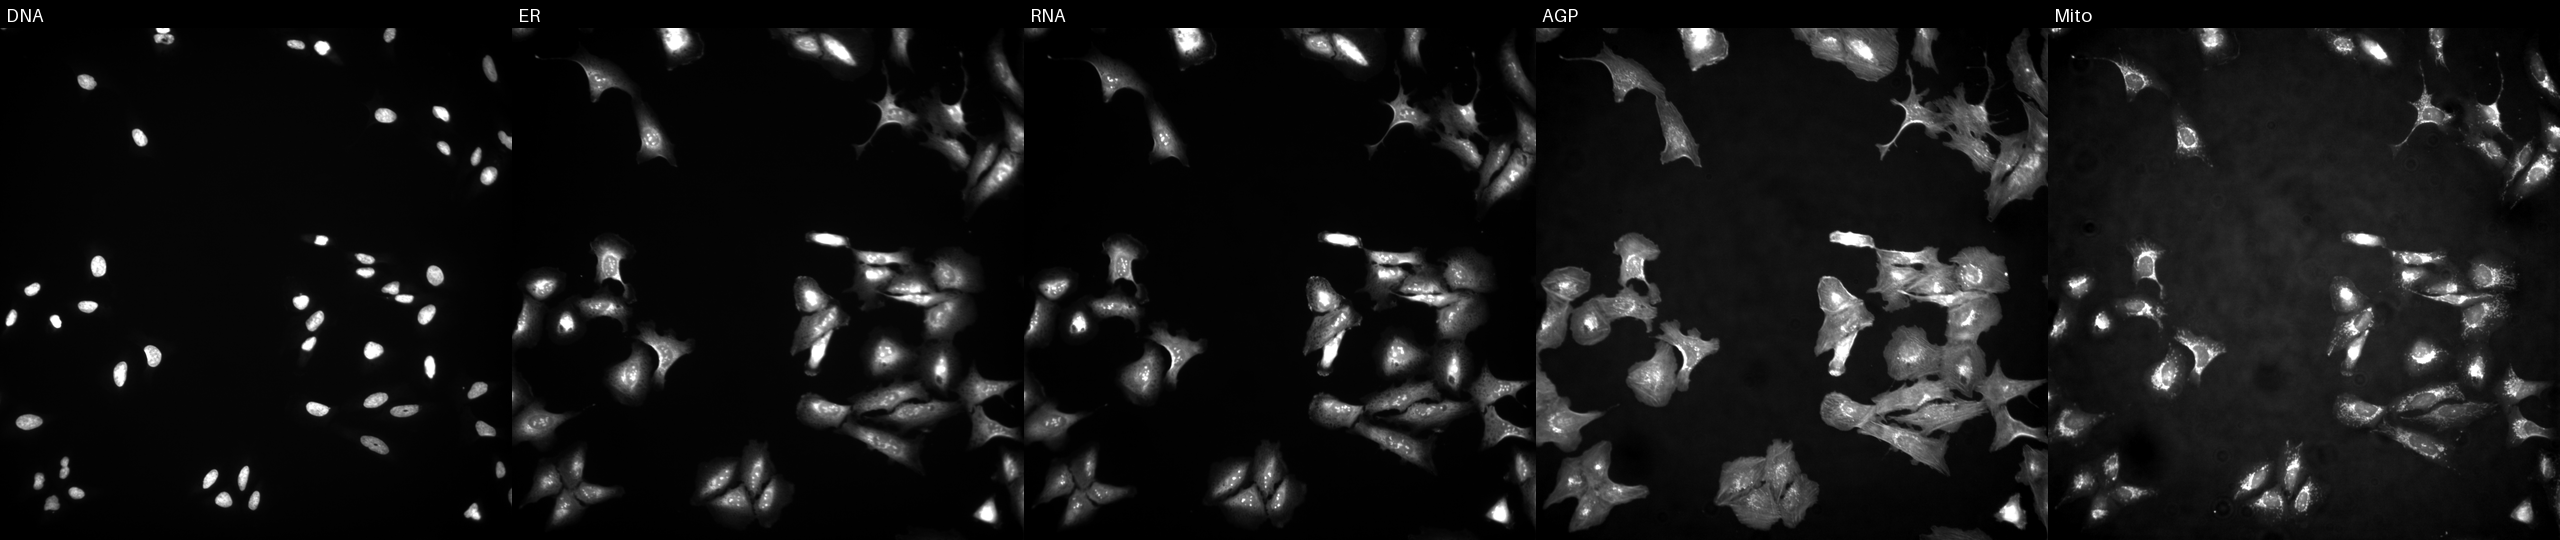
The five panels, left to right, show DNA (nuclei); ER (endoplasmic reticulum); RNA (nucleoli and cytoplasmic RNA); AGP (actin cytoskeleton, Golgi, and plasma membrane); Mito (mitochondria). U2OS osteosarcoma cells overexpressing RASA1 via ORF transduction (JUMP id JCP2022_901292). Cell Painting assay, JUMP-CP dataset.